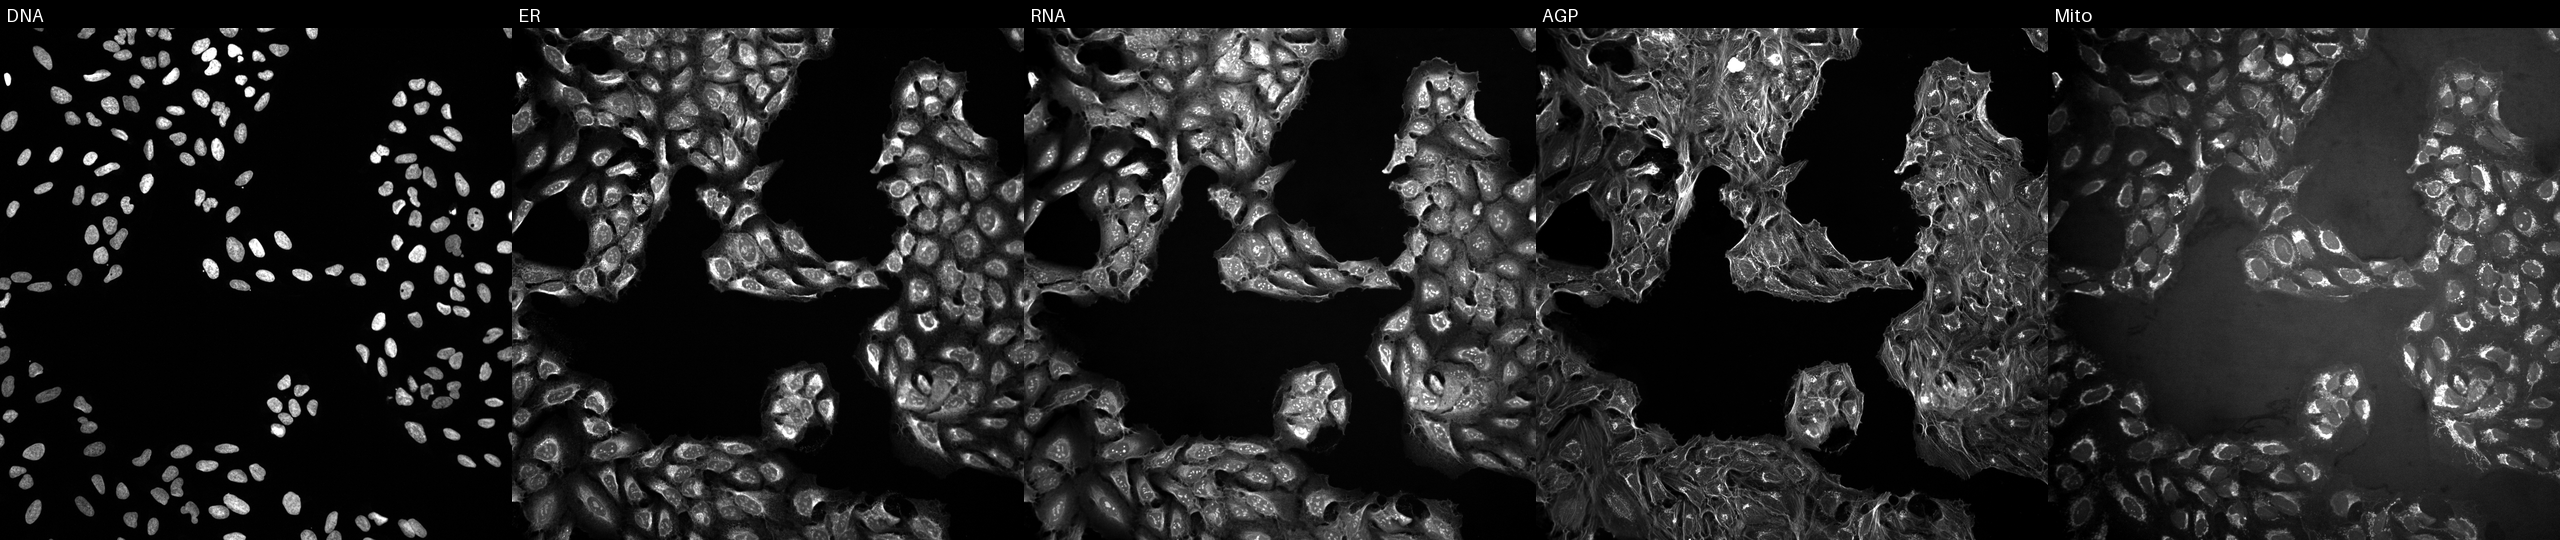
High-content fluorescence microscopy (Cell Painting). Cell line: U2OS. Perturbation: treated with a small-molecule compound (InChIKey JTNKOFLHCQVPJS-UHFFFAOYSA-N). From left to right: Hoechst 33342, concanavalin A, SYTO 14, phalloidin and WGA, MitoTracker.